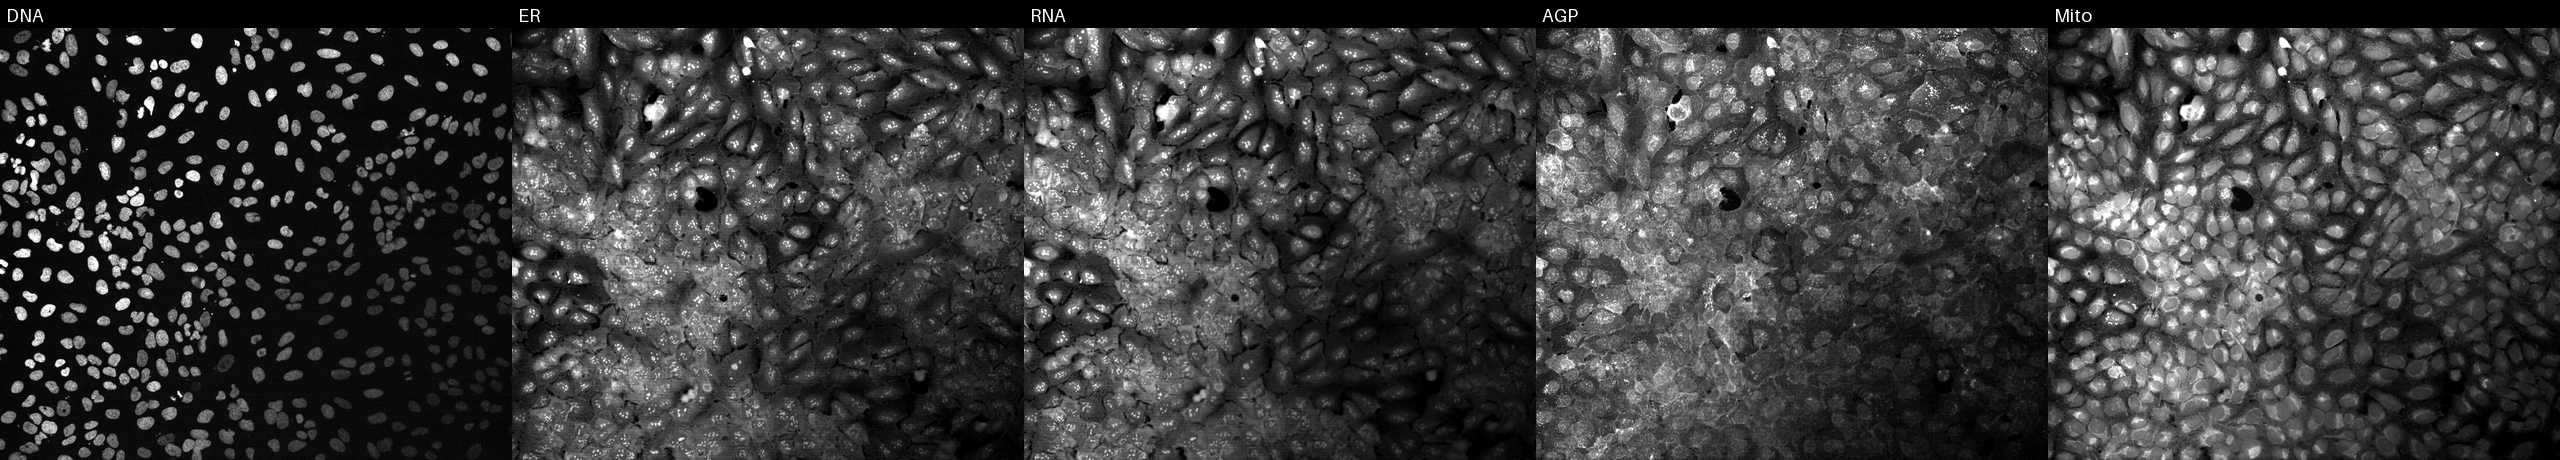
JUMP Cell Painting — CRISPR plate. U2OS cells CRISPR-edited to disrupt ATP10D (JUMP id JCP2022_800690). From left to right: DNA (nuclei); ER (endoplasmic reticulum); RNA (nucleoli and cytoplasmic RNA); AGP (actin cytoskeleton, Golgi, and plasma membrane); Mito (mitochondria). Source 13, plate CP-CC9-R1-01, well H21.